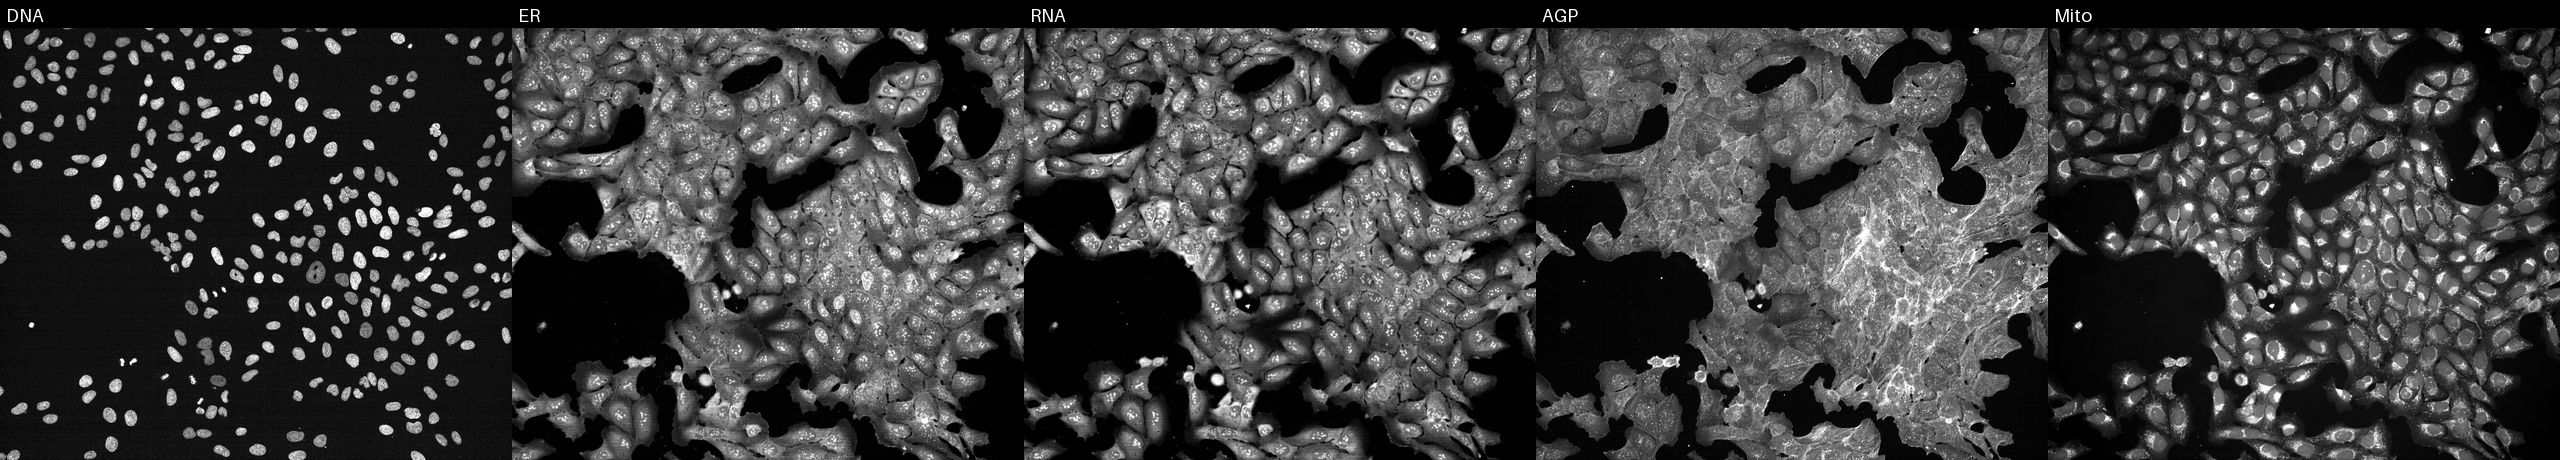
U2OS cells, Cell Painting assay, treated with a small-molecule compound (InChIKey DXZRBHUCOHBAHP-UHFFFAOYSA-N) [SMILES: CCOC(=O)c1c(C(C#N)C=N)c2ccc(Cl)c(Cl)c2n1C]. The five panels, left to right, show DNA (nuclei); ER (endoplasmic reticulum); RNA (nucleoli and cytoplasmic RNA); AGP (actin cytoskeleton, Golgi, and plasma membrane); Mito (mitochondria). Each panel is percentile-stretched 16-bit fluorescence. Source 7, plate CP3-SC1-25, well C13.